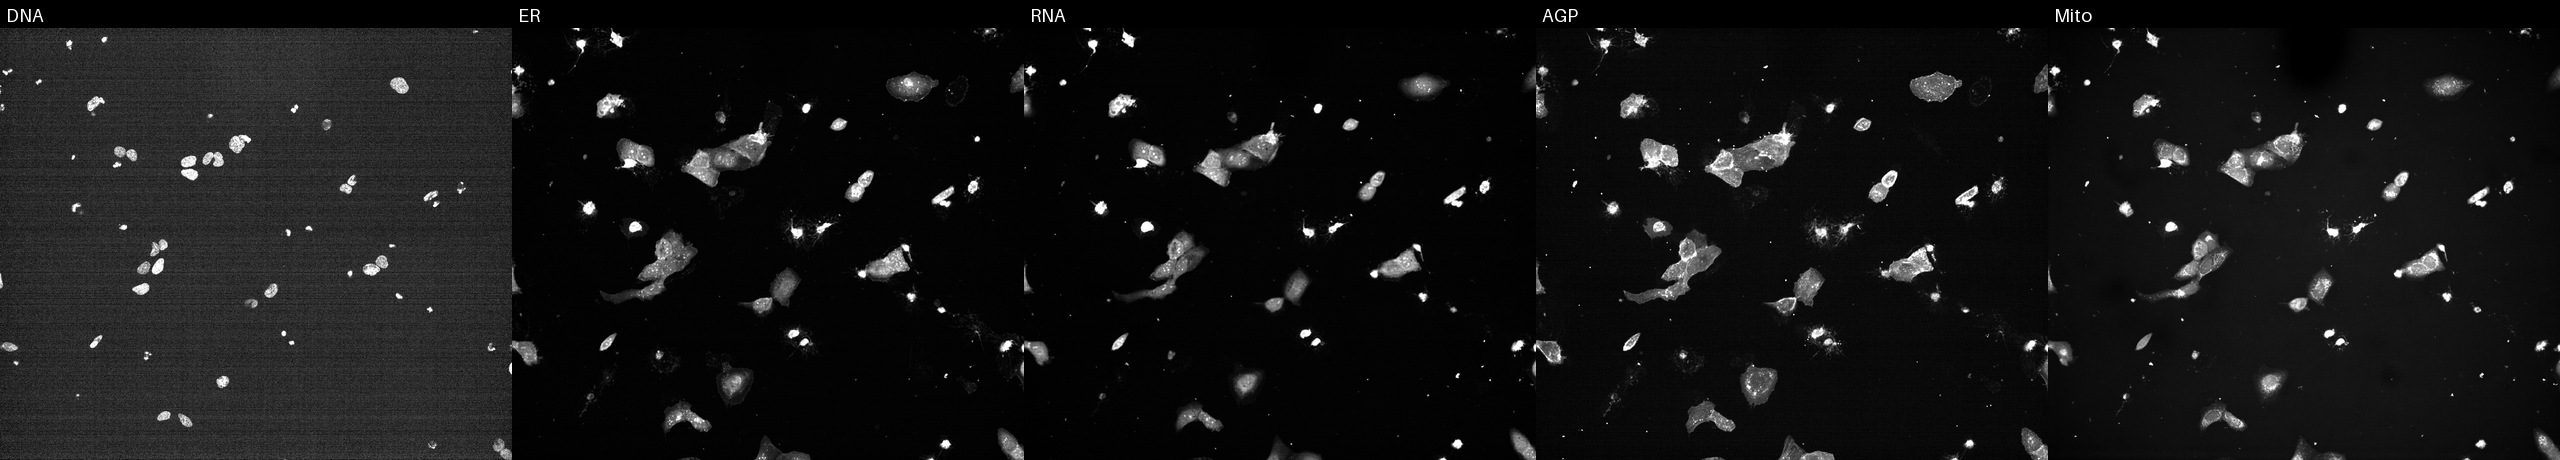
Five-channel Cell Painting image of U2OS cells perturbed with a small-molecule compound (InChIKey AYCPARAPKDAOEN-UHFFFAOYSA-N) (JUMP id JCP2022_004587). The five panels, left to right, show Hoechst 33342, concanavalin A, SYTO 14, phalloidin and WGA, MitoTracker.